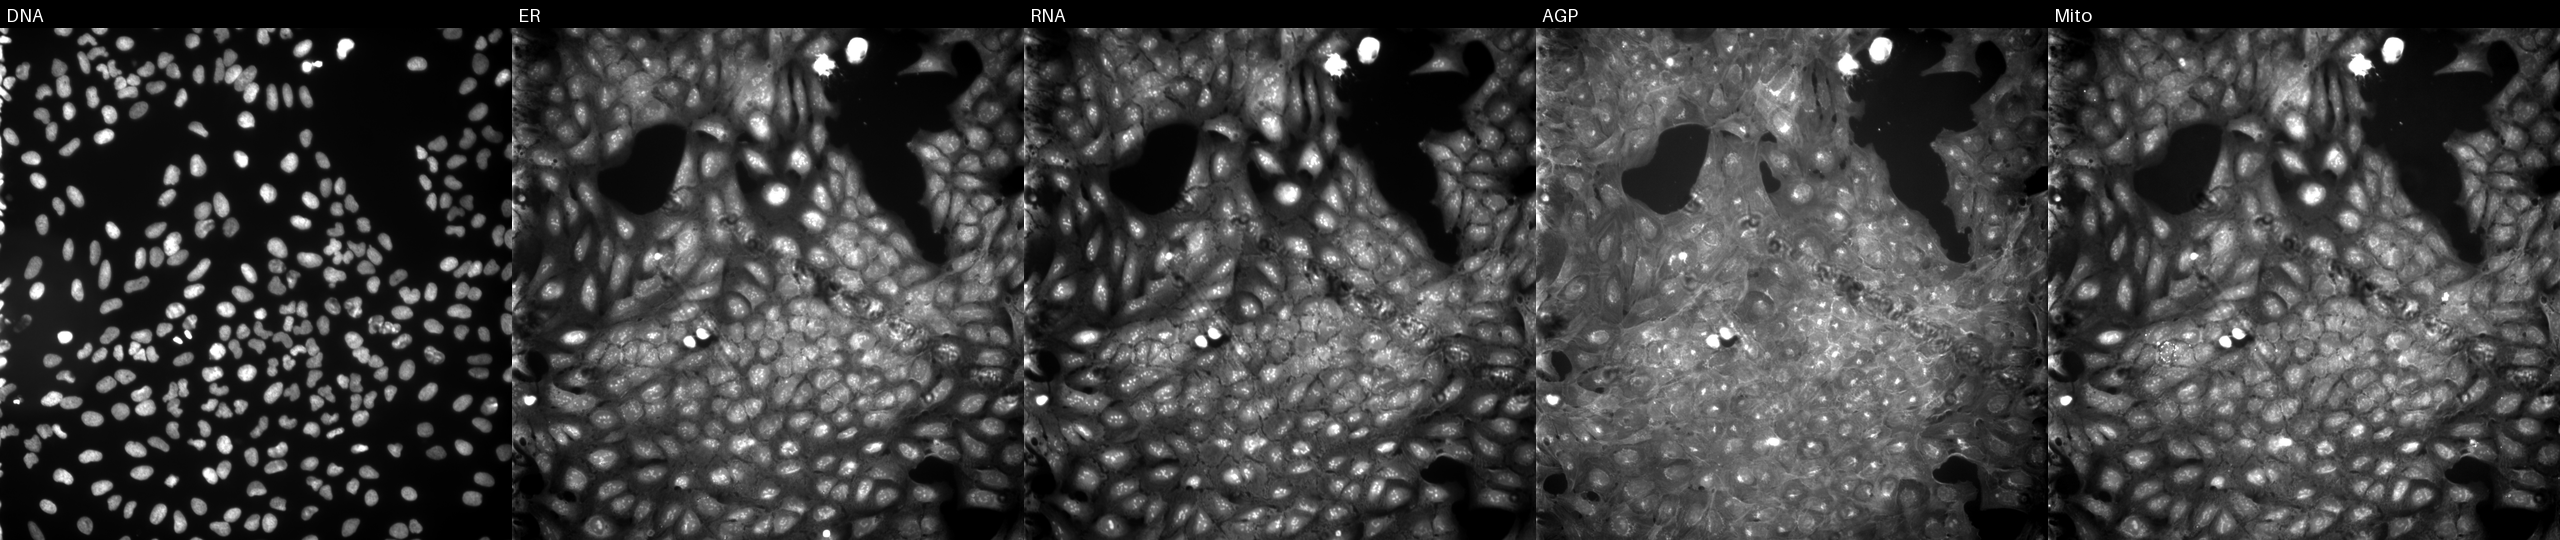
JUMP Cell Painting — COMPOUND plate. U2OS cells exposed to DMSO alone as a negative control. Channels (left→right): DNA (nuclei); ER (endoplasmic reticulum); RNA (nucleoli and cytoplasmic RNA); AGP (actin cytoskeleton, Golgi, and plasma membrane); Mito (mitochondria). Source 9, plate GR00003381, well B23.